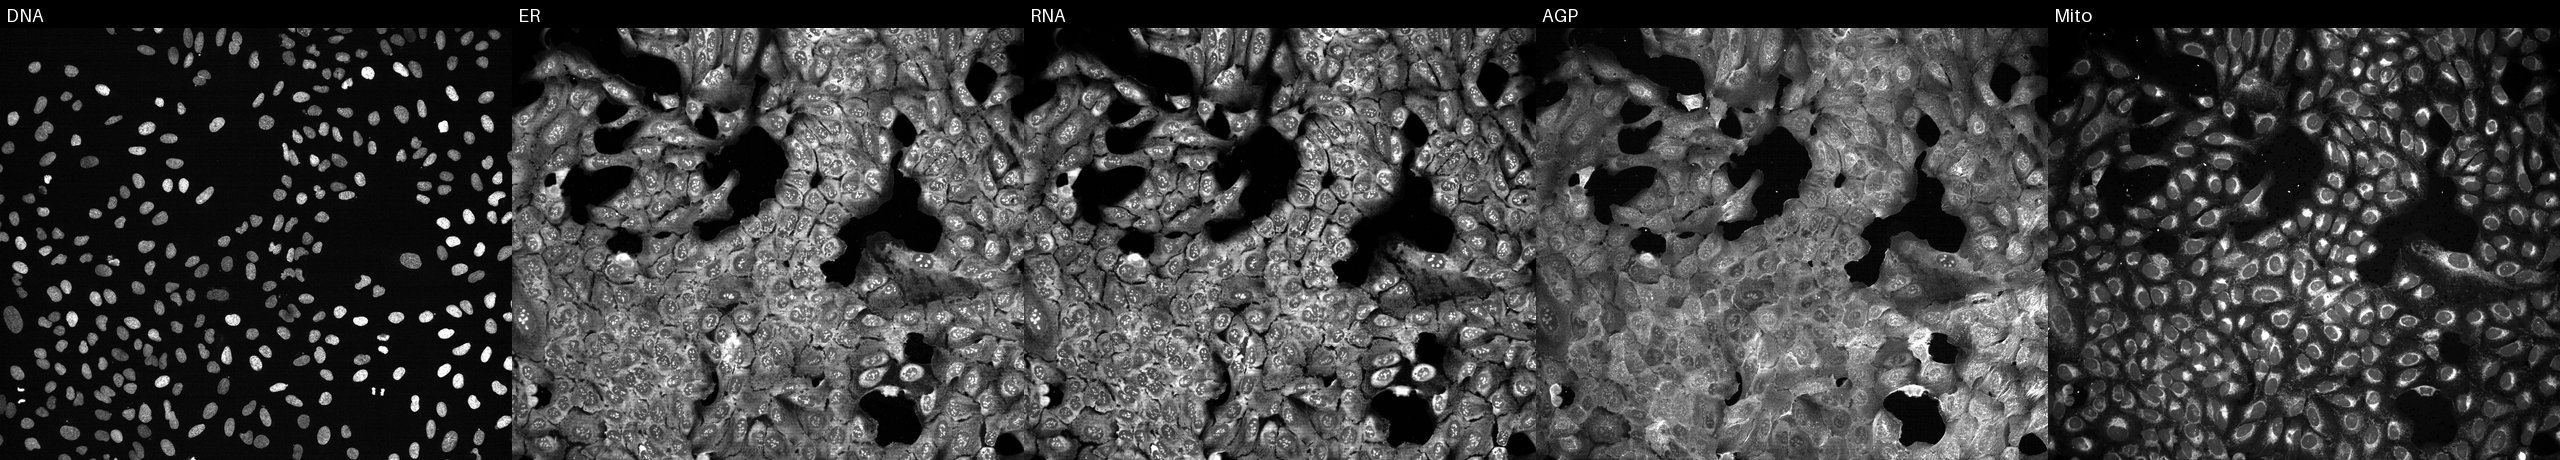
Five-channel Cell Painting image of U2OS cells with ABCA13 knocked out by CRISPR (JUMP id JCP2022_800023). Channels (left→right): Hoechst 33342, concanavalin A, SYTO 14, phalloidin and WGA, MitoTracker.